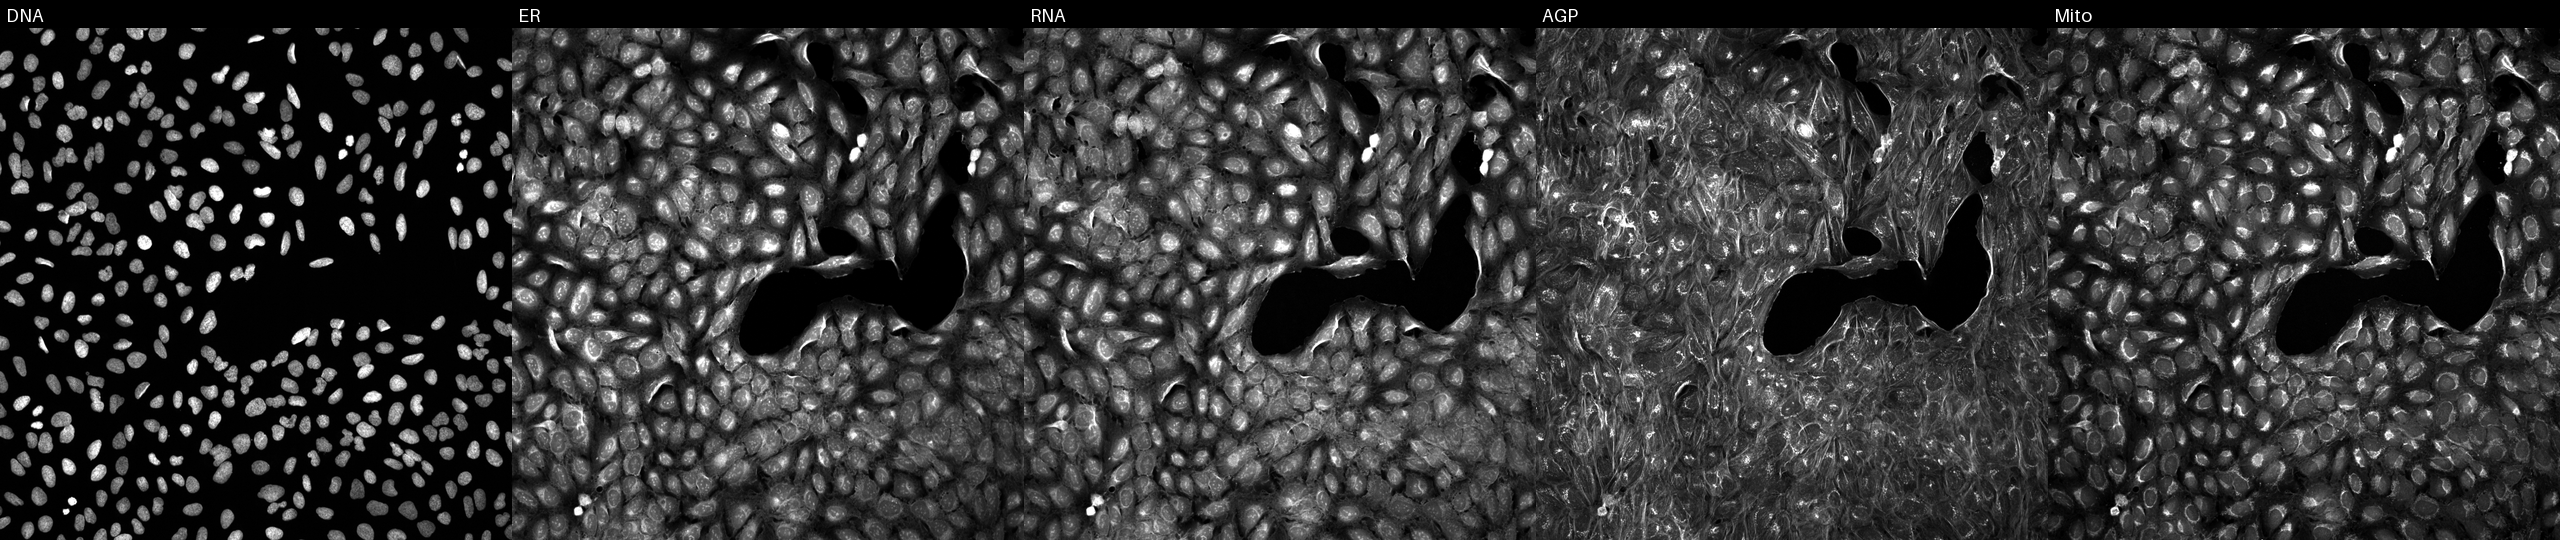
From left to right: Hoechst 33342, concanavalin A, SYTO 14, phalloidin and WGA, MitoTracker. U2OS osteosarcoma cells exposed to a small-molecule compound. Cell Painting assay, JUMP-CP dataset.